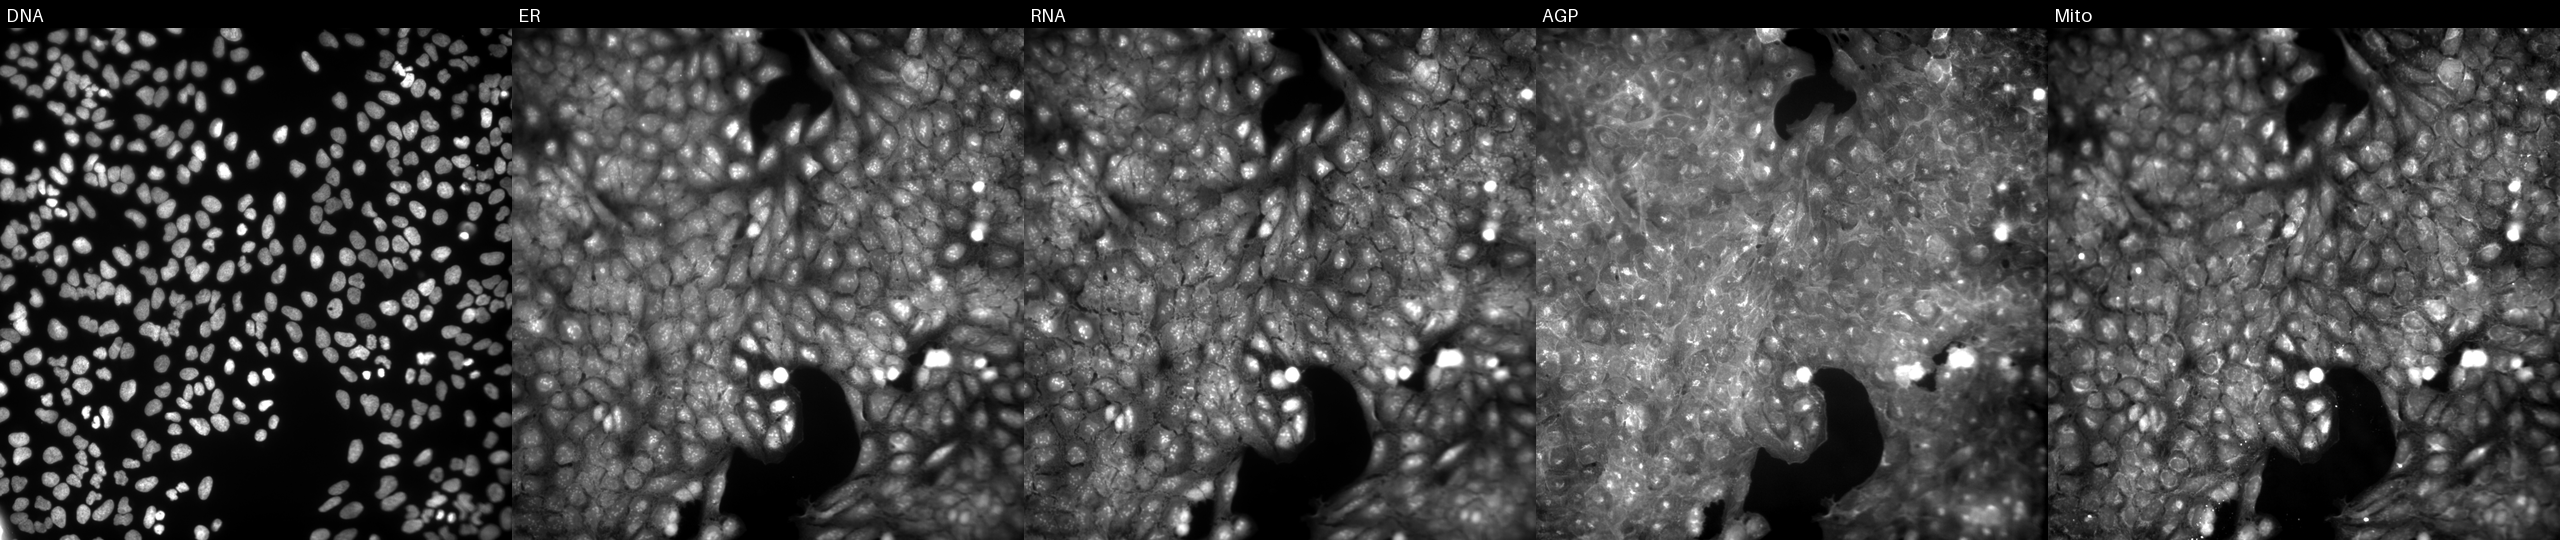
High-content fluorescence microscopy (Cell Painting). Cell line: U2OS. Perturbation: exposed to a small-molecule compound (JUMP id JCP2022_049175). From left to right: DNA, ER, RNA, AGP, and Mito.